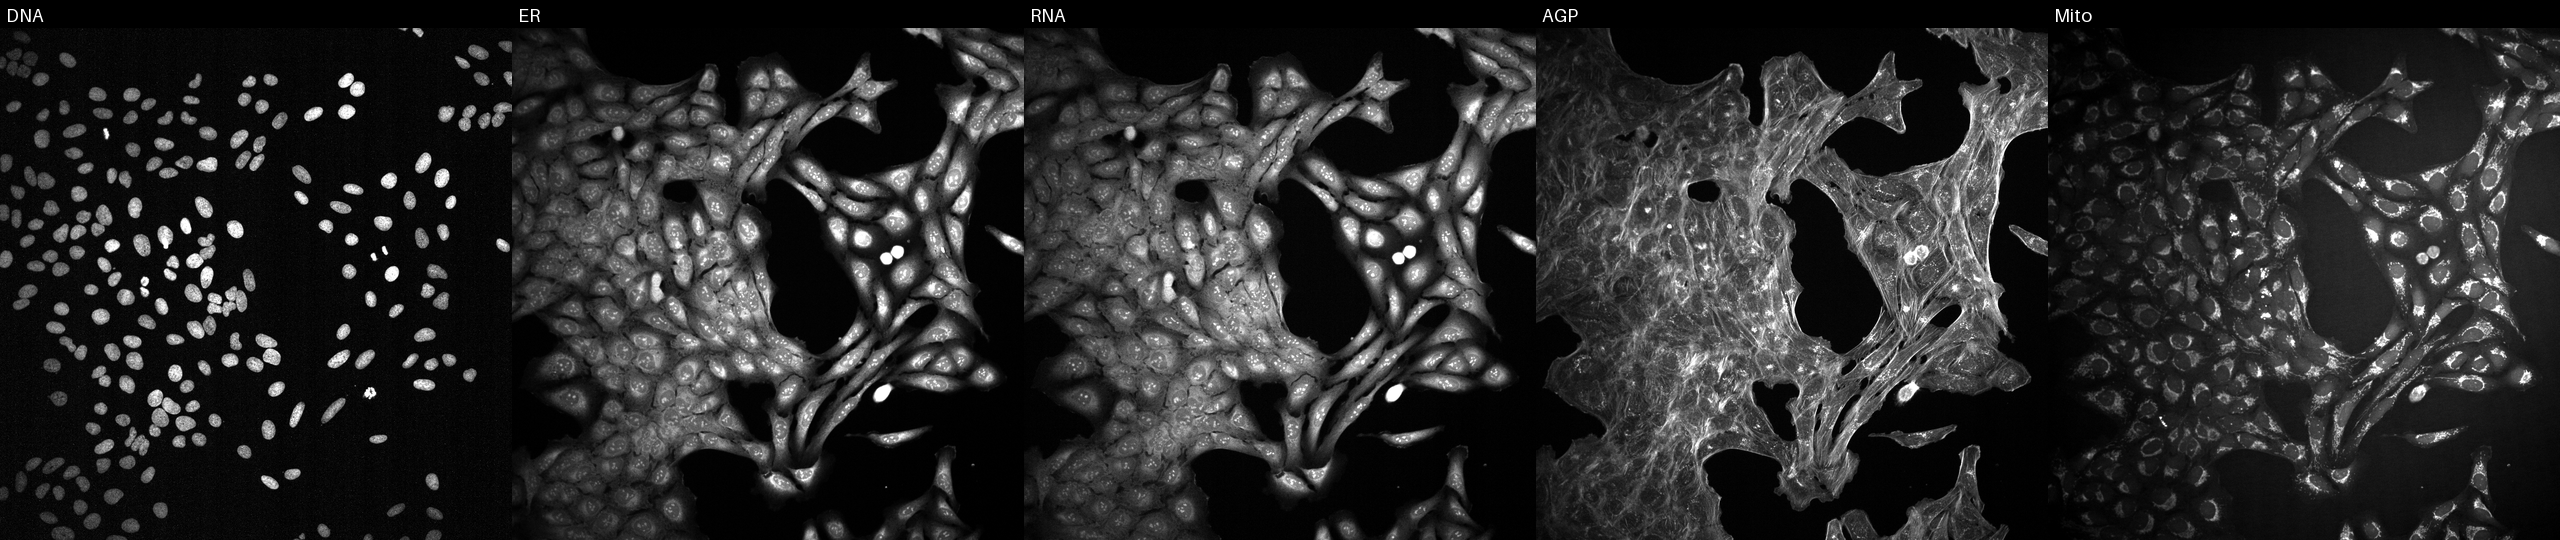
The five panels, left to right, show Hoechst 33342, concanavalin A, SYTO 14, phalloidin and WGA, MitoTracker. U2OS osteosarcoma cells treated with a small-molecule compound (JUMP id JCP2022_080224). Cell Painting assay, JUMP-CP dataset.